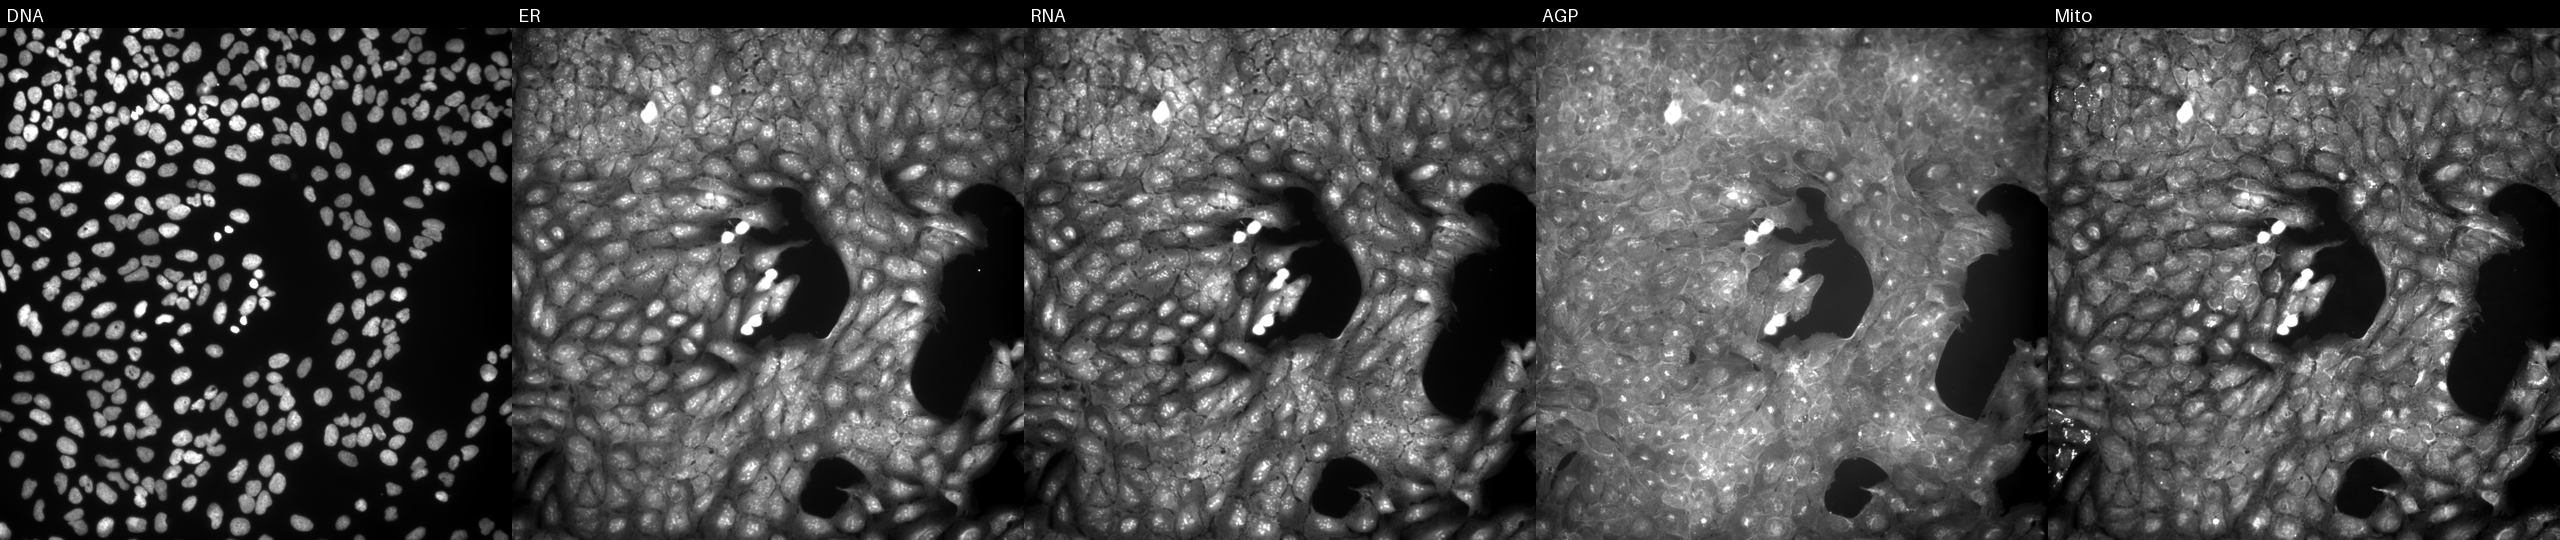
This image strip shows the five Cell Painting channels for a single field of U2OS cells perturbed with a small-molecule compound (InChIKey QTMKMLMMSDDCIP-UHFFFAOYSA-N) (JUMP id JCP2022_075780). From left to right: DNA, ER, RNA, AGP, and Mito.